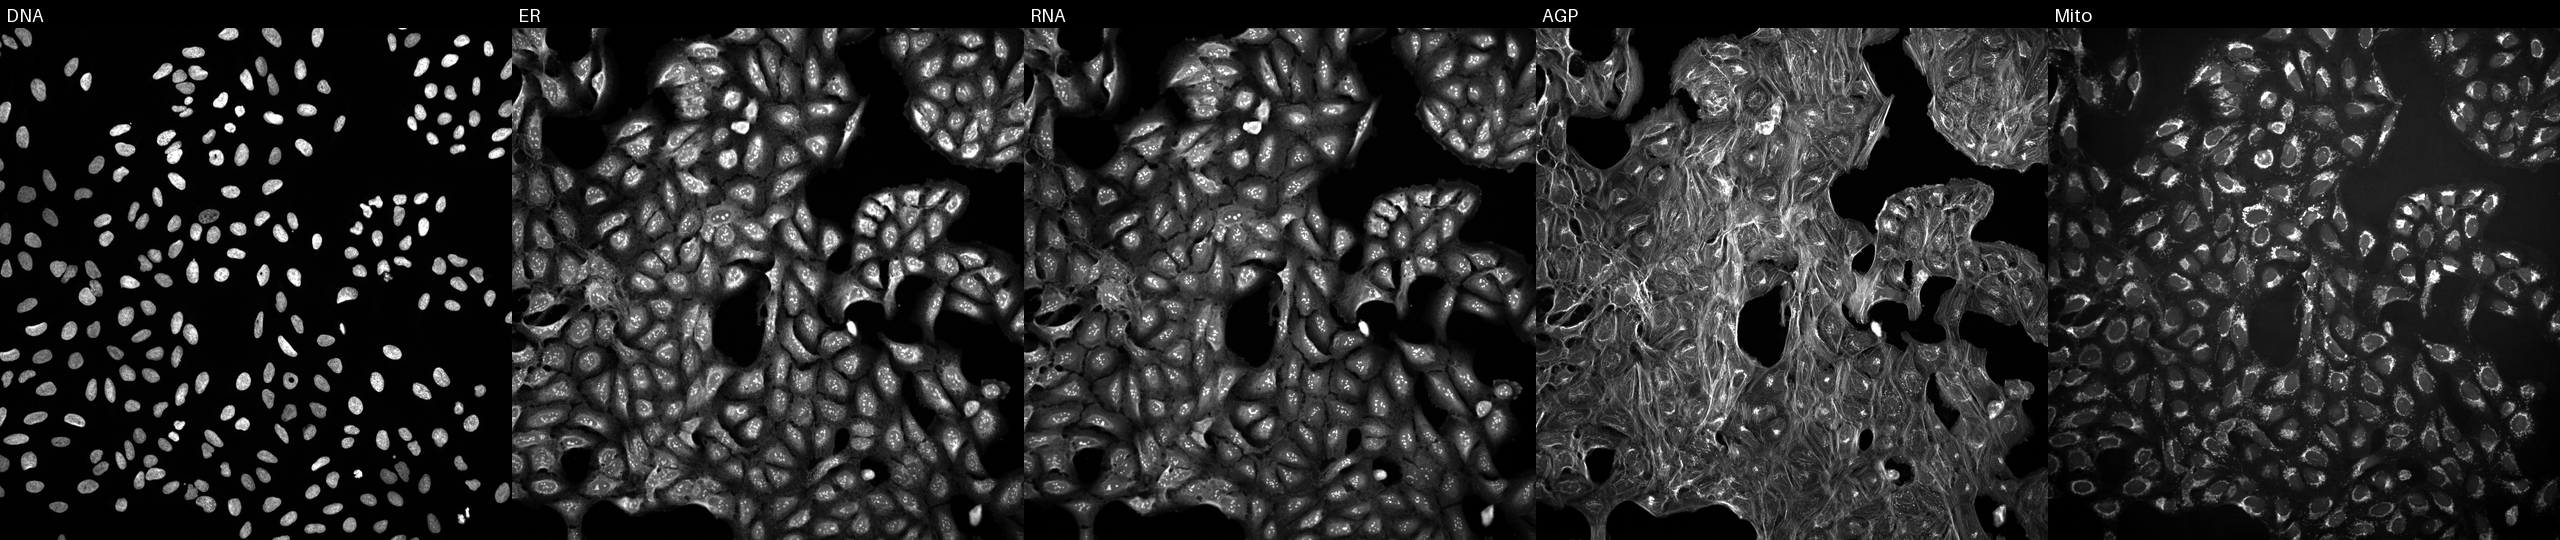
Five-channel Cell Painting image of U2OS cells perturbed with a small-molecule compound (InChIKey JYLNVJYYQQXNEK-UHFFFAOYSA-N). The five panels, left to right, show DNA (nuclei); ER (endoplasmic reticulum); RNA (nucleoli and cytoplasmic RNA); AGP (actin cytoskeleton, Golgi, and plasma membrane); Mito (mitochondria).